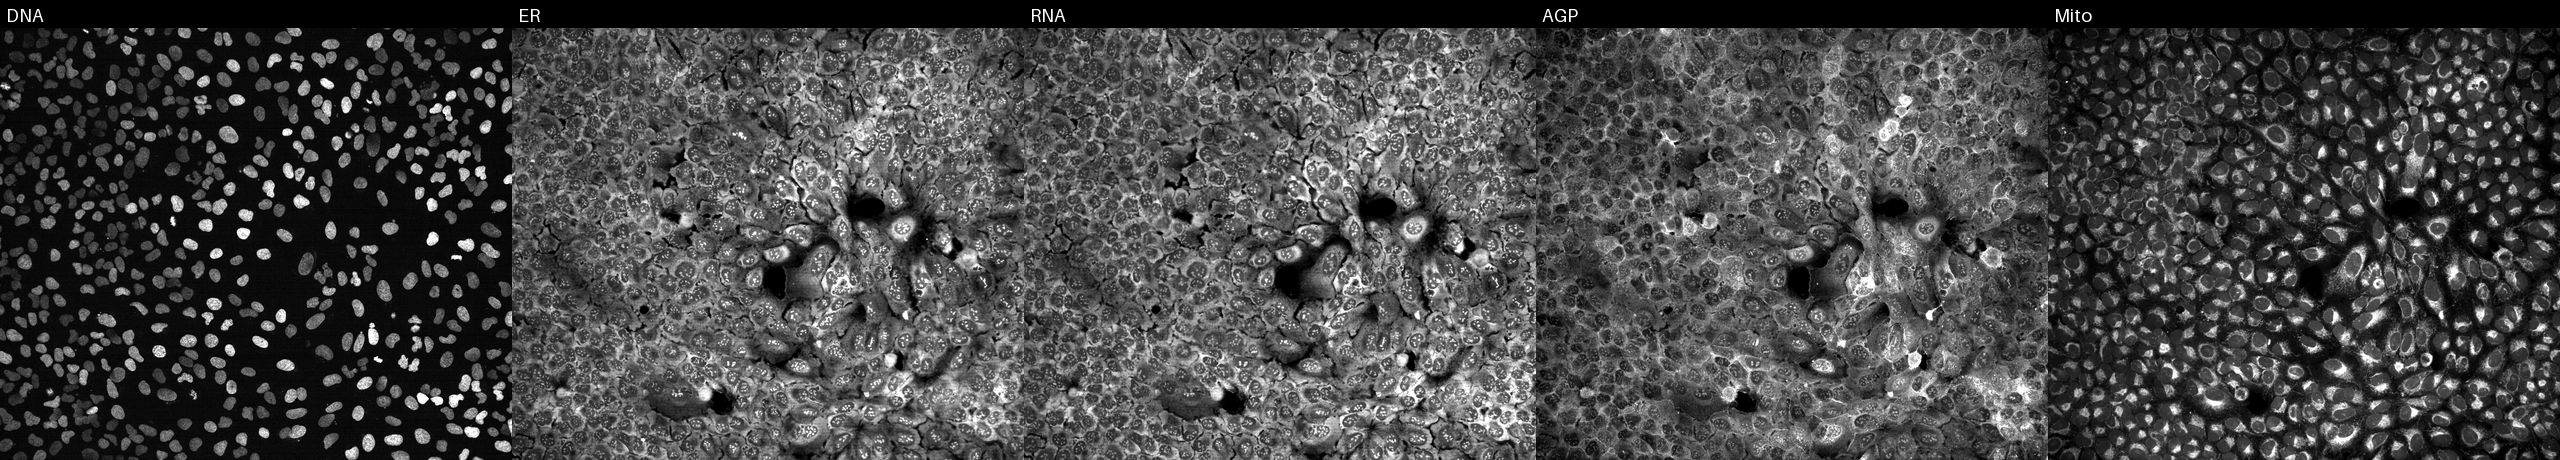
Panels show, left to right, DNA (nuclei); ER (endoplasmic reticulum); RNA (nucleoli and cytoplasmic RNA); AGP (actin cytoskeleton, Golgi, and plasma membrane); Mito (mitochondria). U2OS osteosarcoma cells CRISPR-edited to disrupt HSD17B3 (JUMP id JCP2022_803246). Cell Painting assay, JUMP-CP dataset. Source 13, plate CP-CC9-R4-03, well C20.